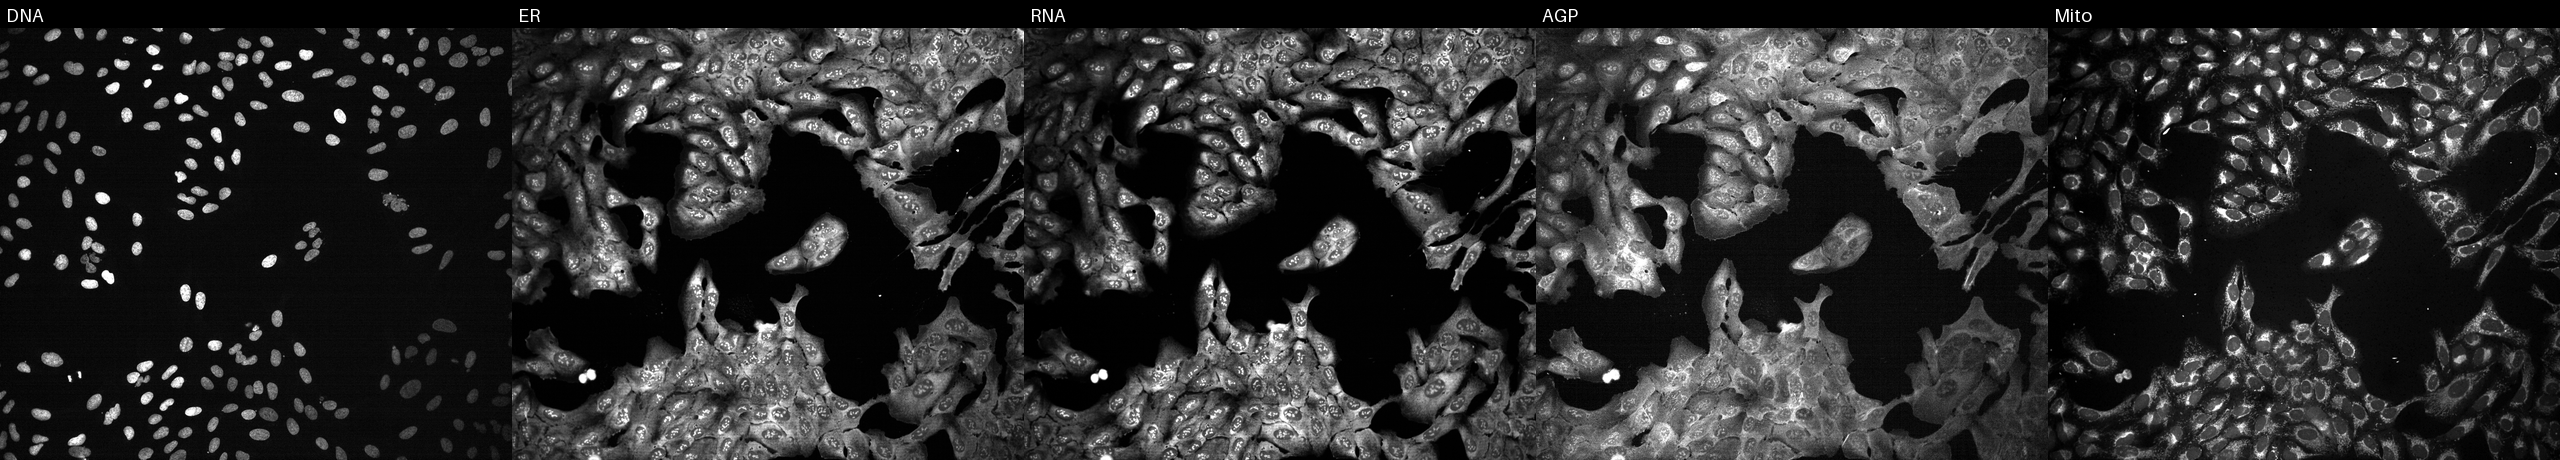
U2OS cells, Cell Painting assay, CRISPR-edited to disrupt RAB2B. Channels (left→right): Hoechst 33342, concanavalin A, SYTO 14, phalloidin and WGA, MitoTracker. Each panel is percentile-stretched 16-bit fluorescence. Source 13, plate CP-CC9-R3-01, well N20.